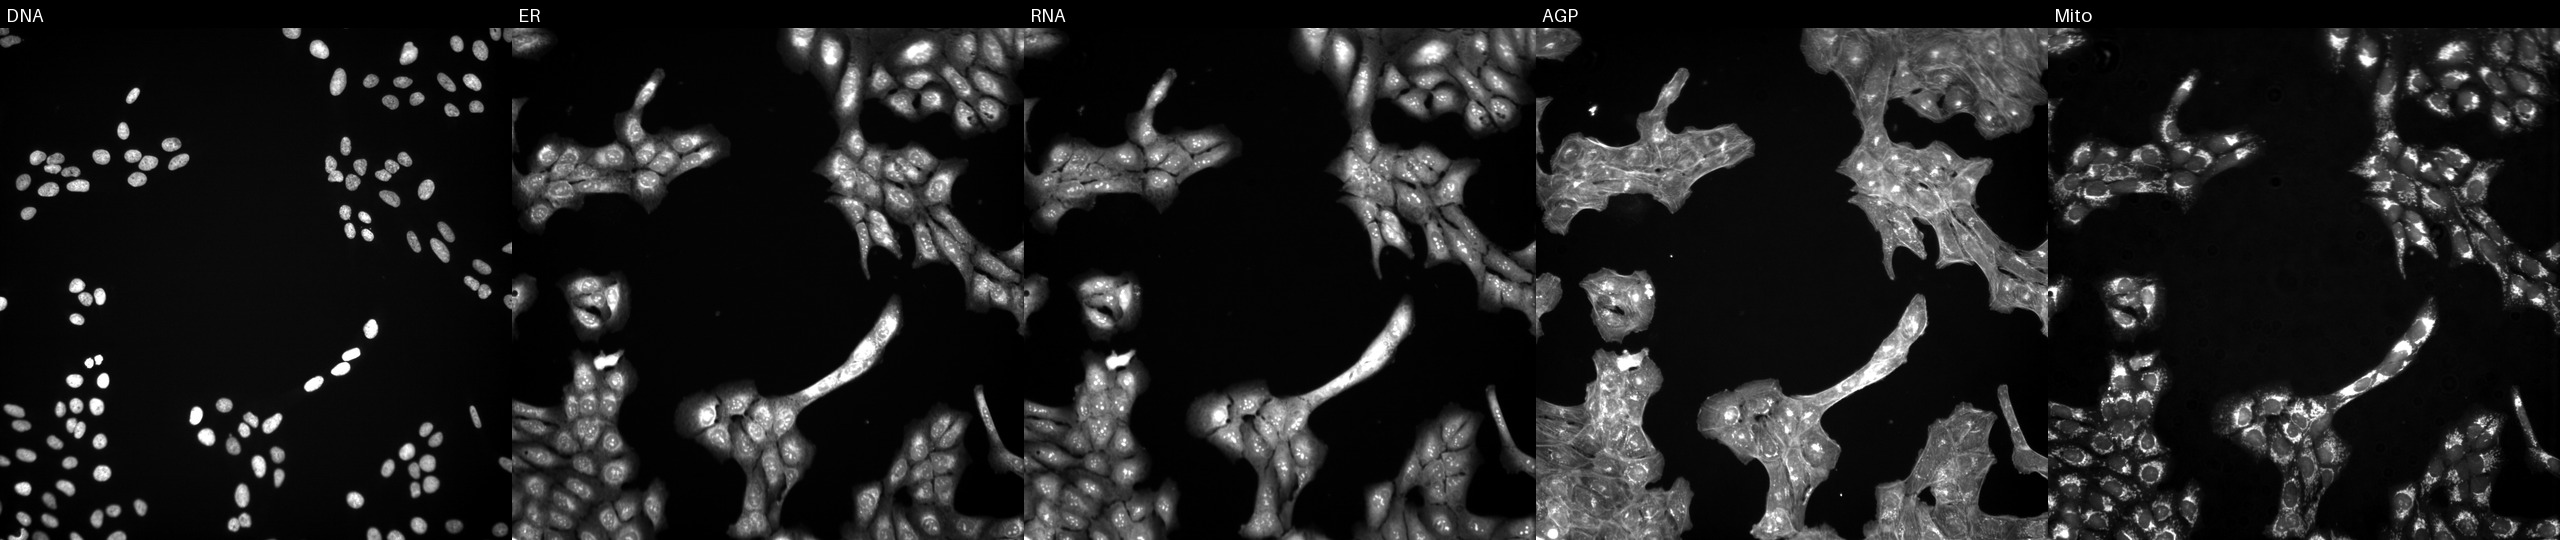
JUMP Cell Painting — TARGET2 plate. U2OS cells treated with a small-molecule compound (InChIKey PHOGQKDIVUJGMJ-UHFFFAOYSA-N). Panels show, left to right, DNA, ER, RNA, AGP, and Mito. Source 3, plate JCPQC051, well P18.